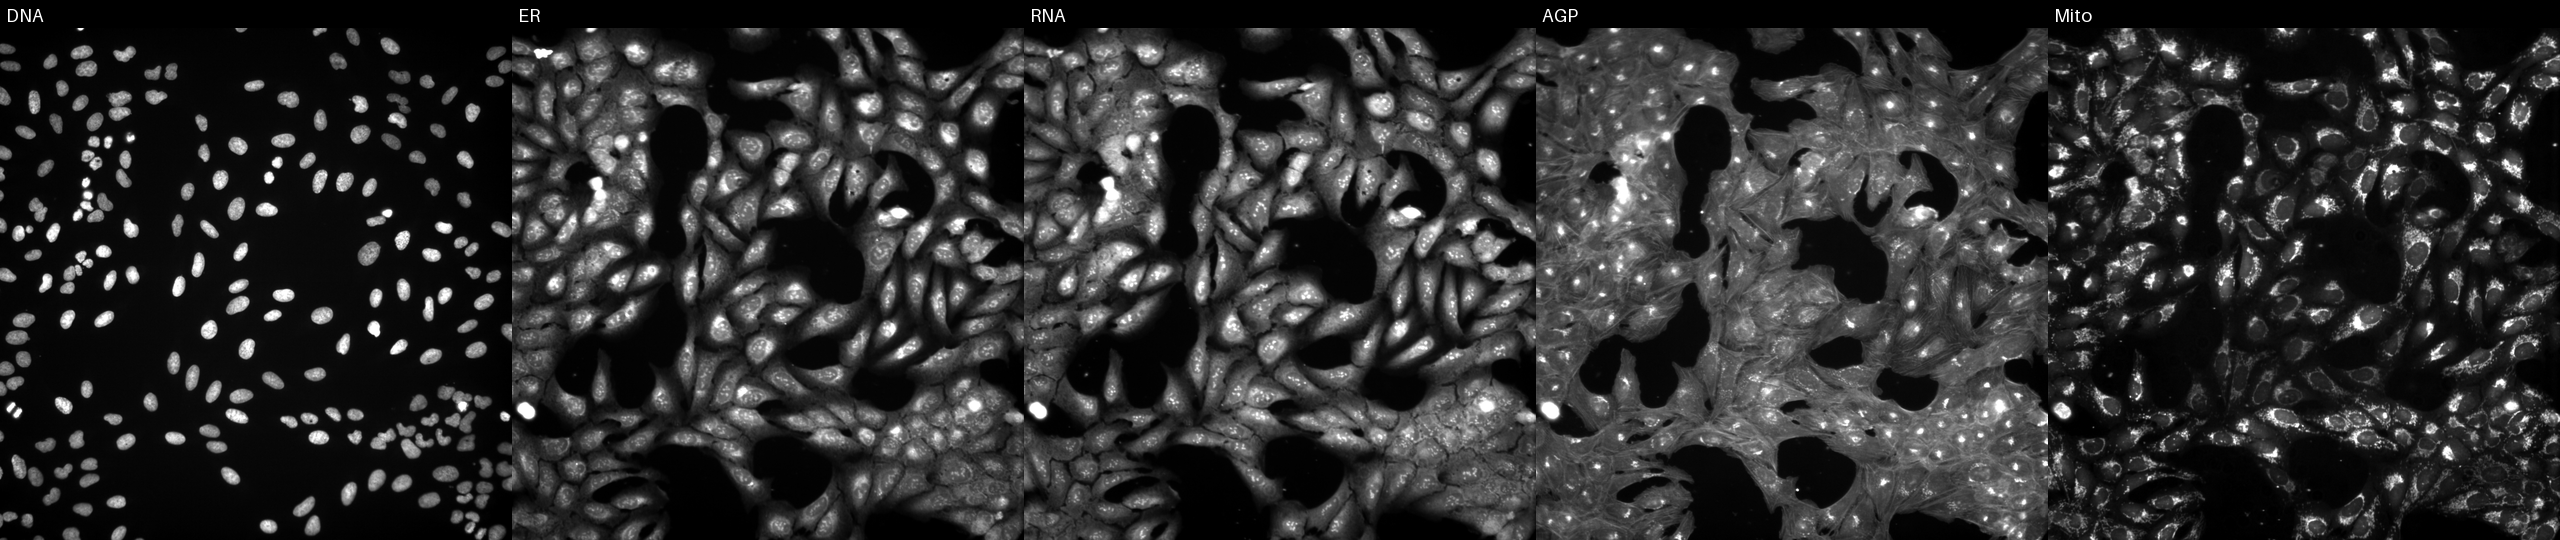
JUMP Cell Painting — TARGET2 plate. U2OS cells exposed to a small-molecule compound (InChIKey LPAHKJMGDSJDRG-UHFFFAOYSA-N). From left to right: DNA (nuclei); ER (endoplasmic reticulum); RNA (nucleoli and cytoplasmic RNA); AGP (actin cytoskeleton, Golgi, and plasma membrane); Mito (mitochondria). Source 3, plate JCPQC052, well F09.